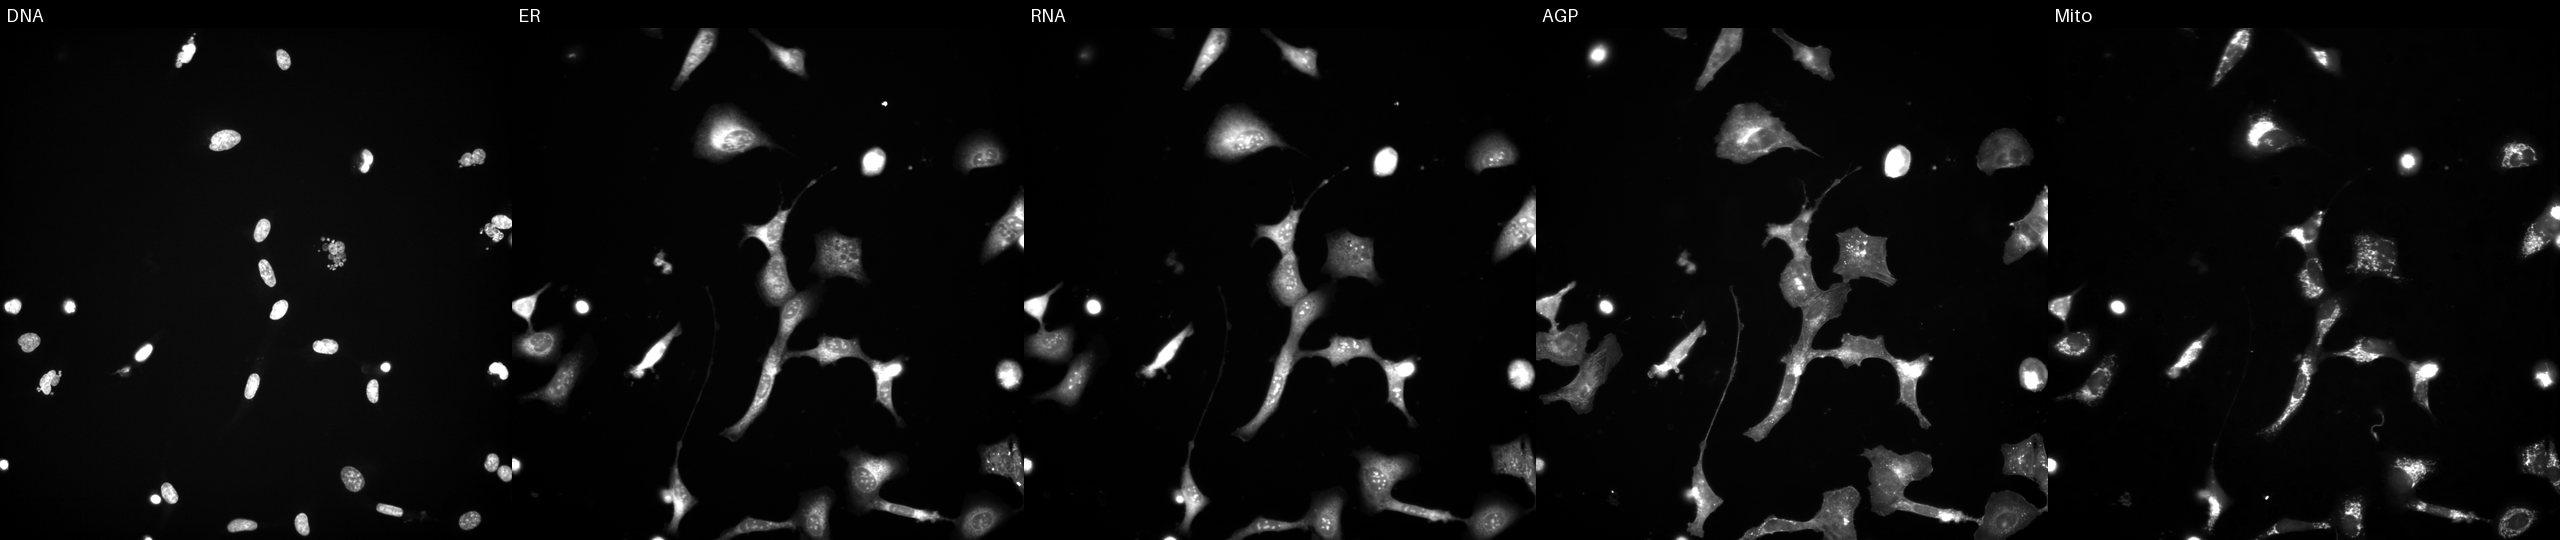
The five panels, left to right, show Hoechst 33342, concanavalin A, SYTO 14, phalloidin and WGA, MitoTracker. U2OS osteosarcoma cells exposed to a small-molecule compound (InChIKey XQVVPGYIWAGRNI-UHFFFAOYSA-N) (JUMP id JCP2022_105442). Cell Painting assay, JUMP-CP dataset.